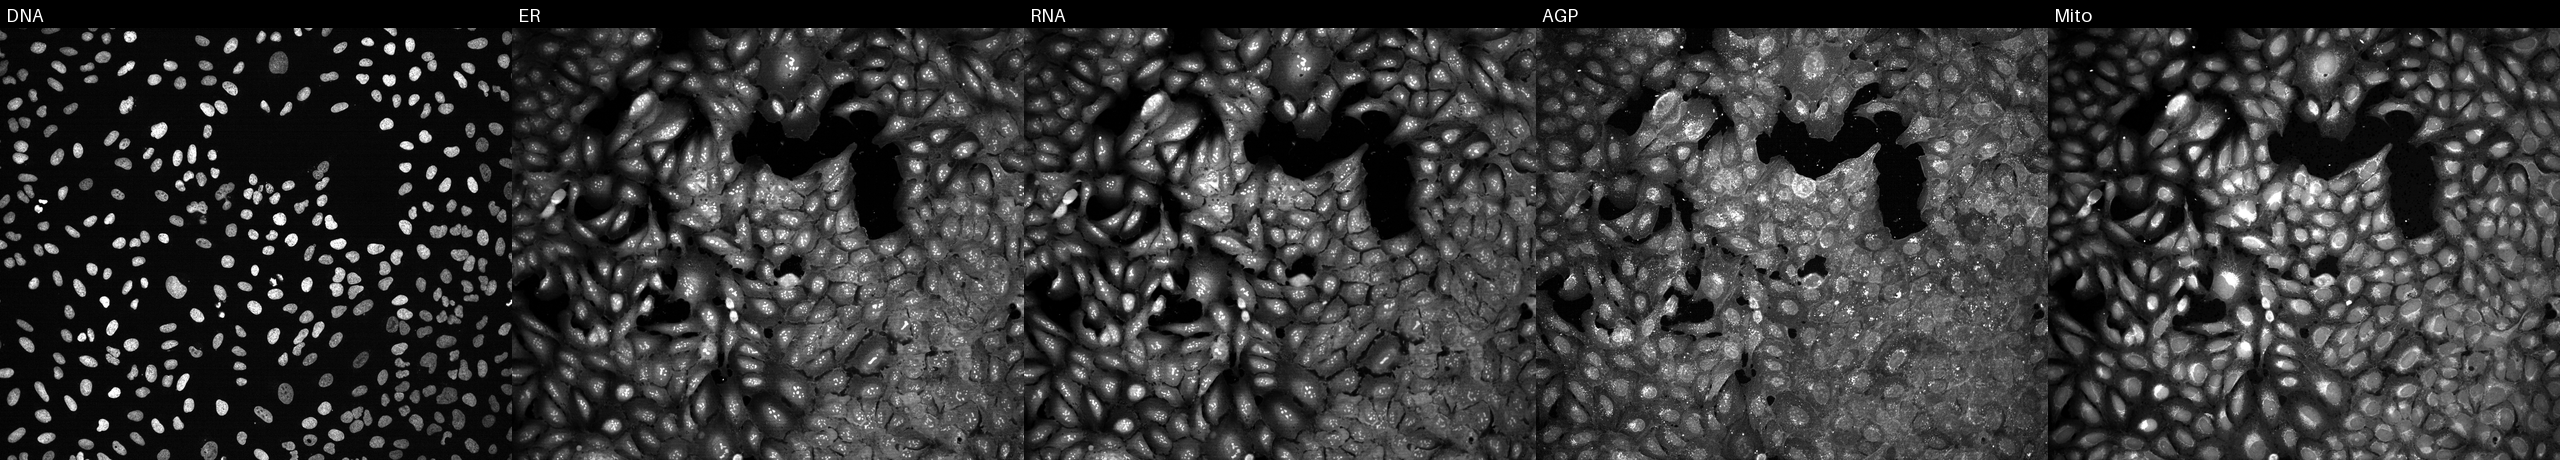
This image strip shows the five Cell Painting channels for a single field of U2OS cells with XYLT1 knocked out by CRISPR (JUMP id JCP2022_807725). Channels (left→right): Hoechst 33342, concanavalin A, SYTO 14, phalloidin and WGA, MitoTracker. Source 13, plate CP-CC9-R1-02, well J18.